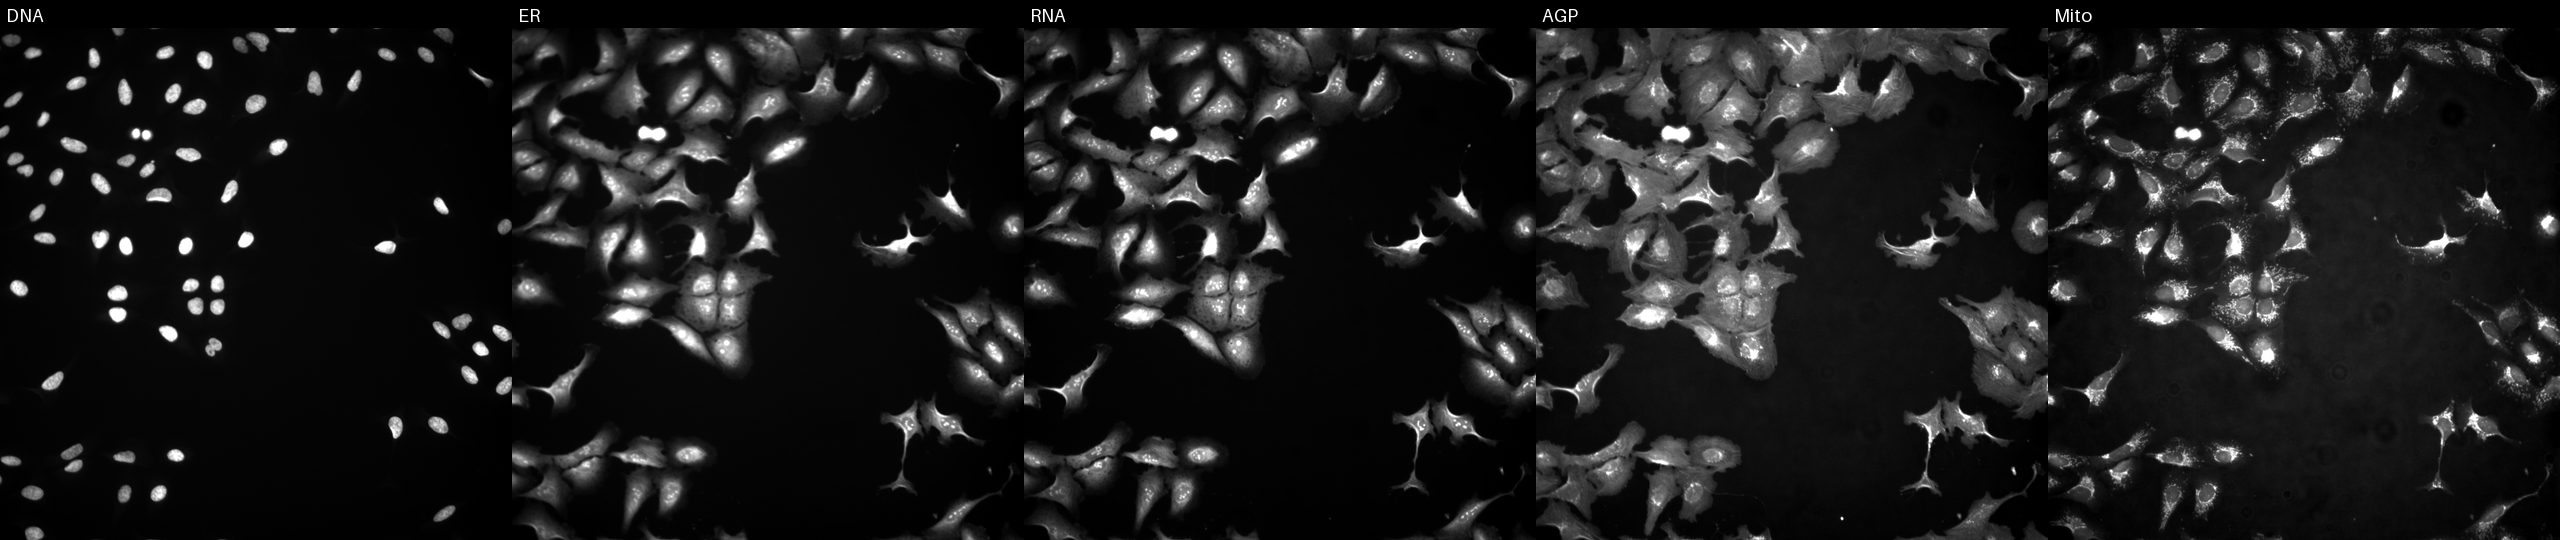
Five-channel Cell Painting image of U2OS cells expressing LacZ (ORF negative control). Panels show, left to right, DNA, ER, RNA, AGP, and Mito.